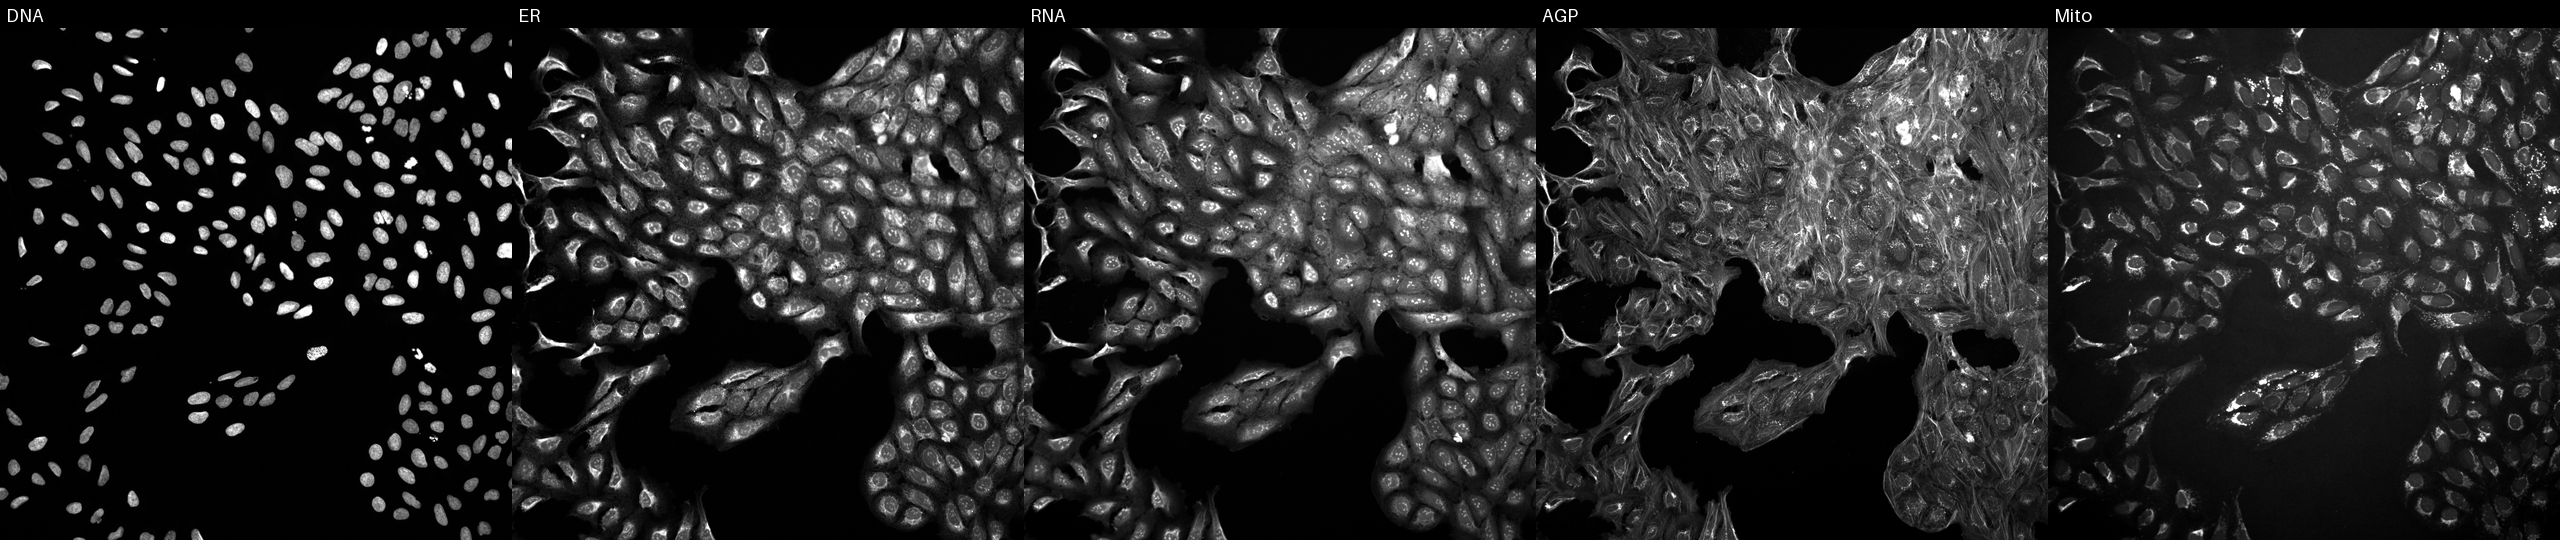
From left to right: DNA, ER, RNA, AGP, and Mito. U2OS osteosarcoma cells treated with DMSO vehicle only (negative control) (JUMP id JCP2022_033924). Cell Painting assay, JUMP-CP dataset. Source 10, plate Dest210531-152324, well E02.